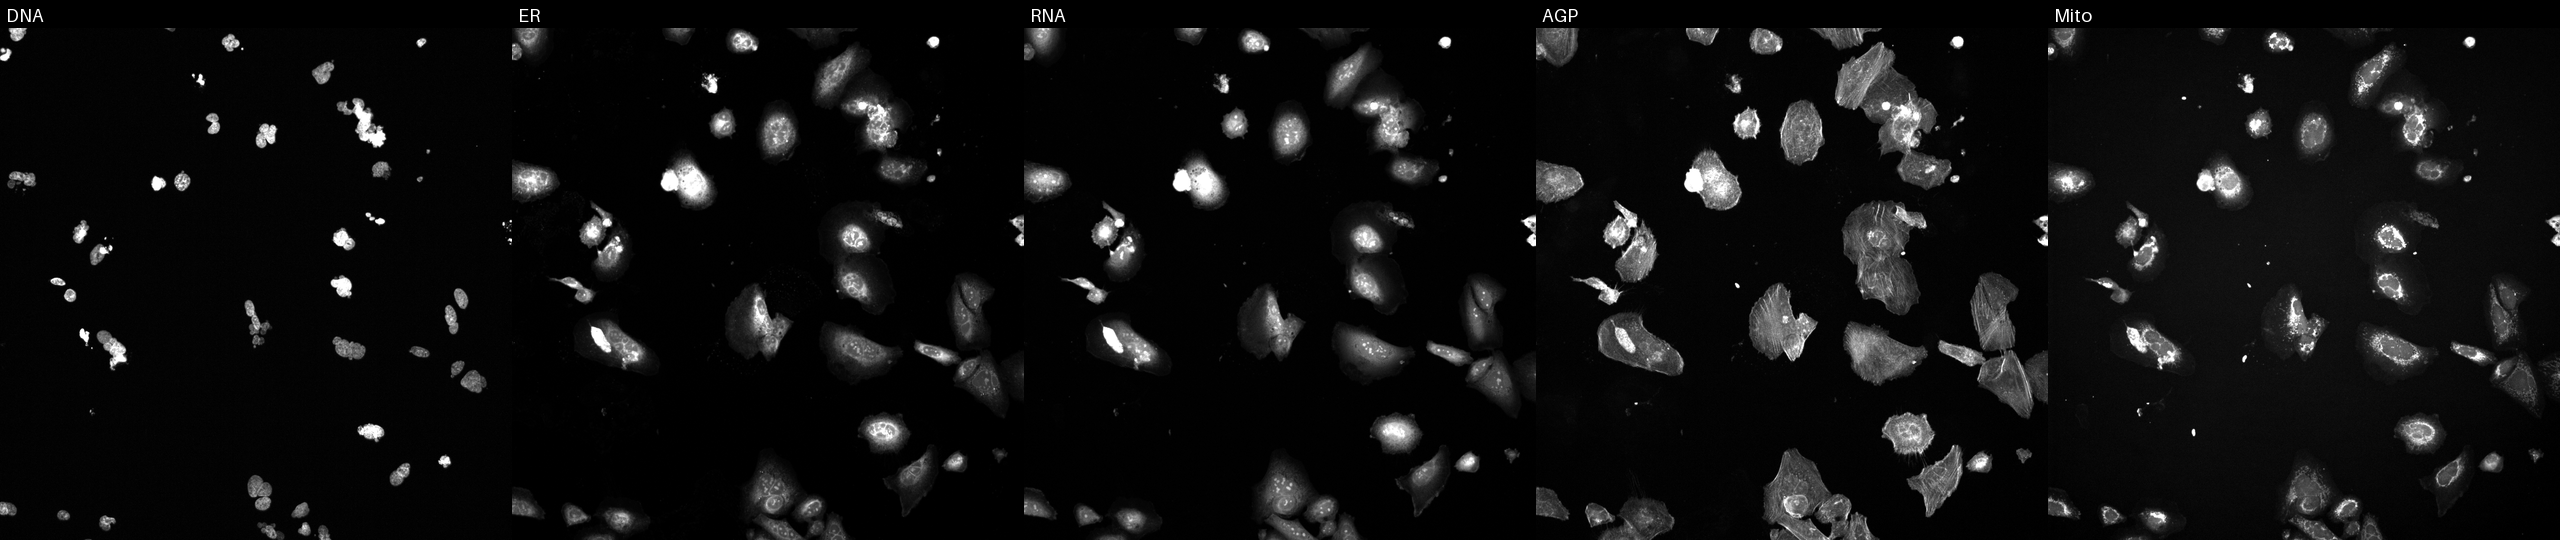
Five-channel Cell Painting image of U2OS cells perturbed with a small-molecule compound (JUMP id JCP2022_089929). Panels show, left to right, Hoechst 33342, concanavalin A, SYTO 14, phalloidin and WGA, MitoTracker. Source 6, plate 110000293082, well P14.